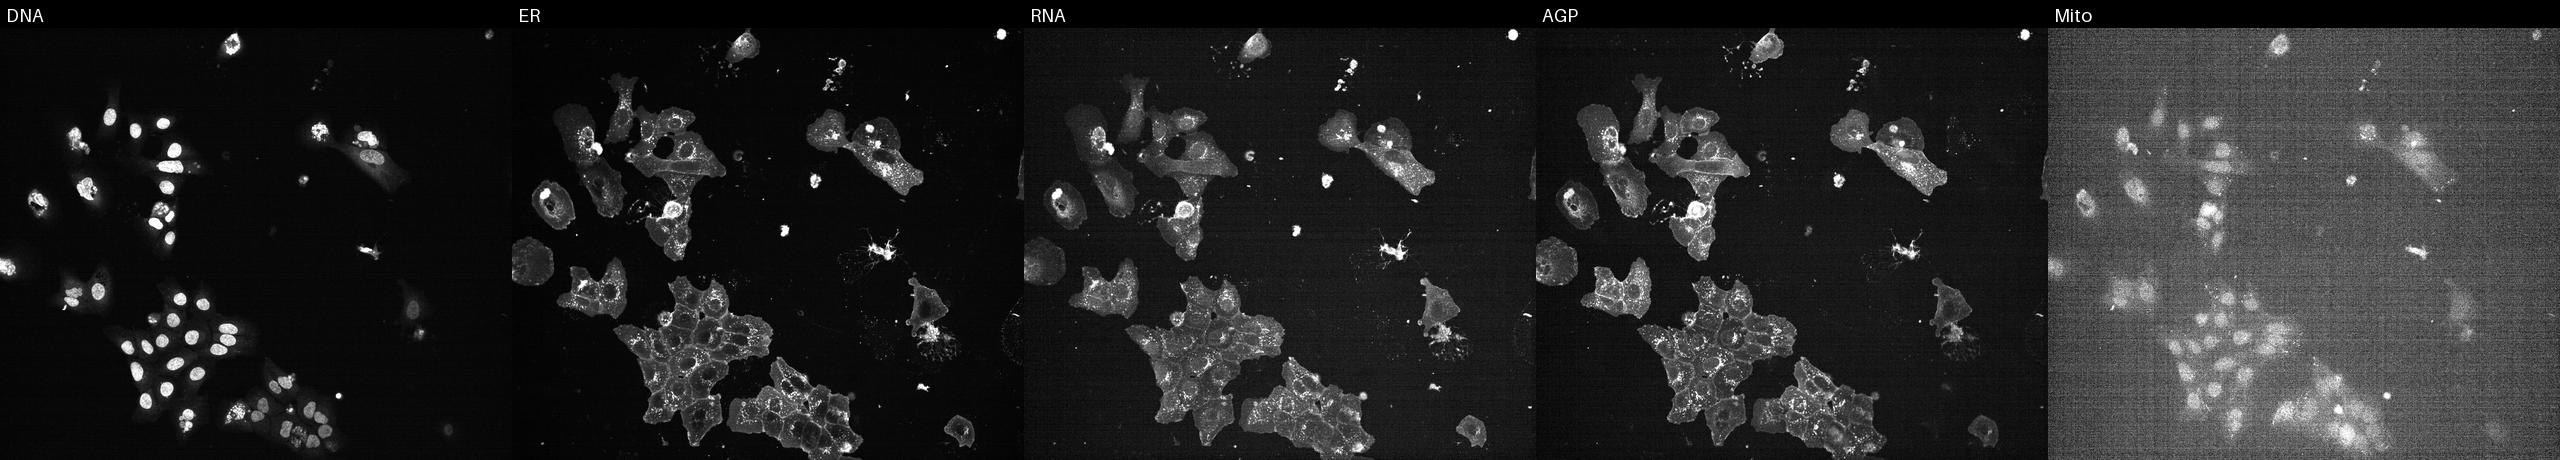
High-content fluorescence microscopy (Cell Painting). Cell line: U2OS. Perturbation: with PLK1 knocked out by CRISPR (positive control) (JUMP id JCP2022_805264). From left to right: DNA (nuclei); ER (endoplasmic reticulum); RNA (nucleoli and cytoplasmic RNA); AGP (actin cytoskeleton, Golgi, and plasma membrane); Mito (mitochondria). Source 13, plate CP-CC9-R3-01, well A23.